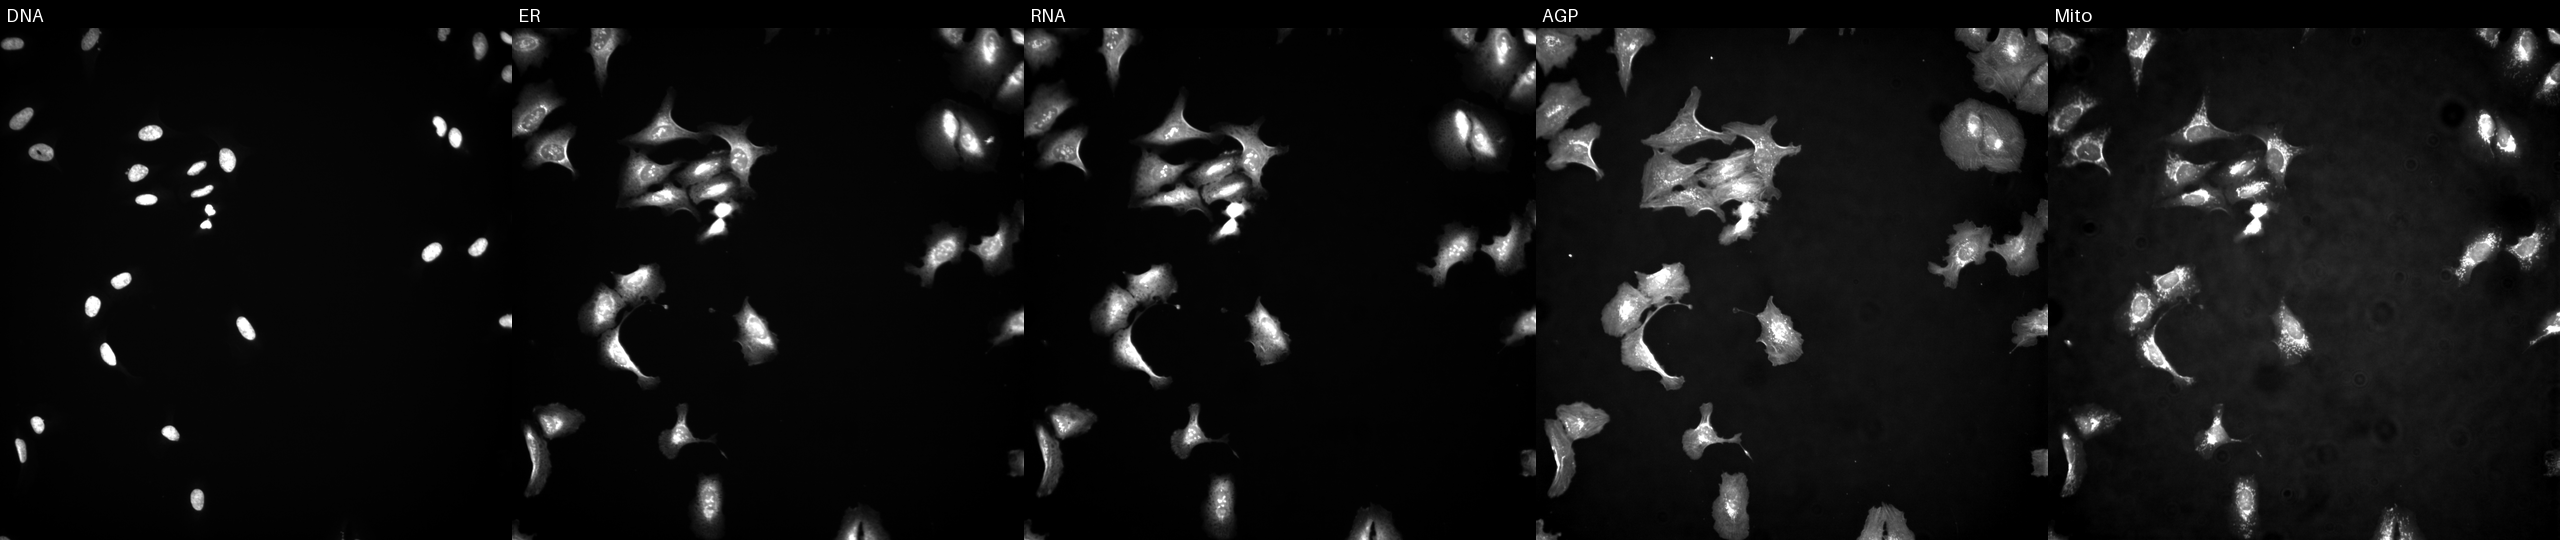
High-content fluorescence microscopy (Cell Painting). Cell line: U2OS. Perturbation: transduced with an ORF construct for LOC112268437. From left to right: DNA (nuclei); ER (endoplasmic reticulum); RNA (nucleoli and cytoplasmic RNA); AGP (actin cytoskeleton, Golgi, and plasma membrane); Mito (mitochondria).